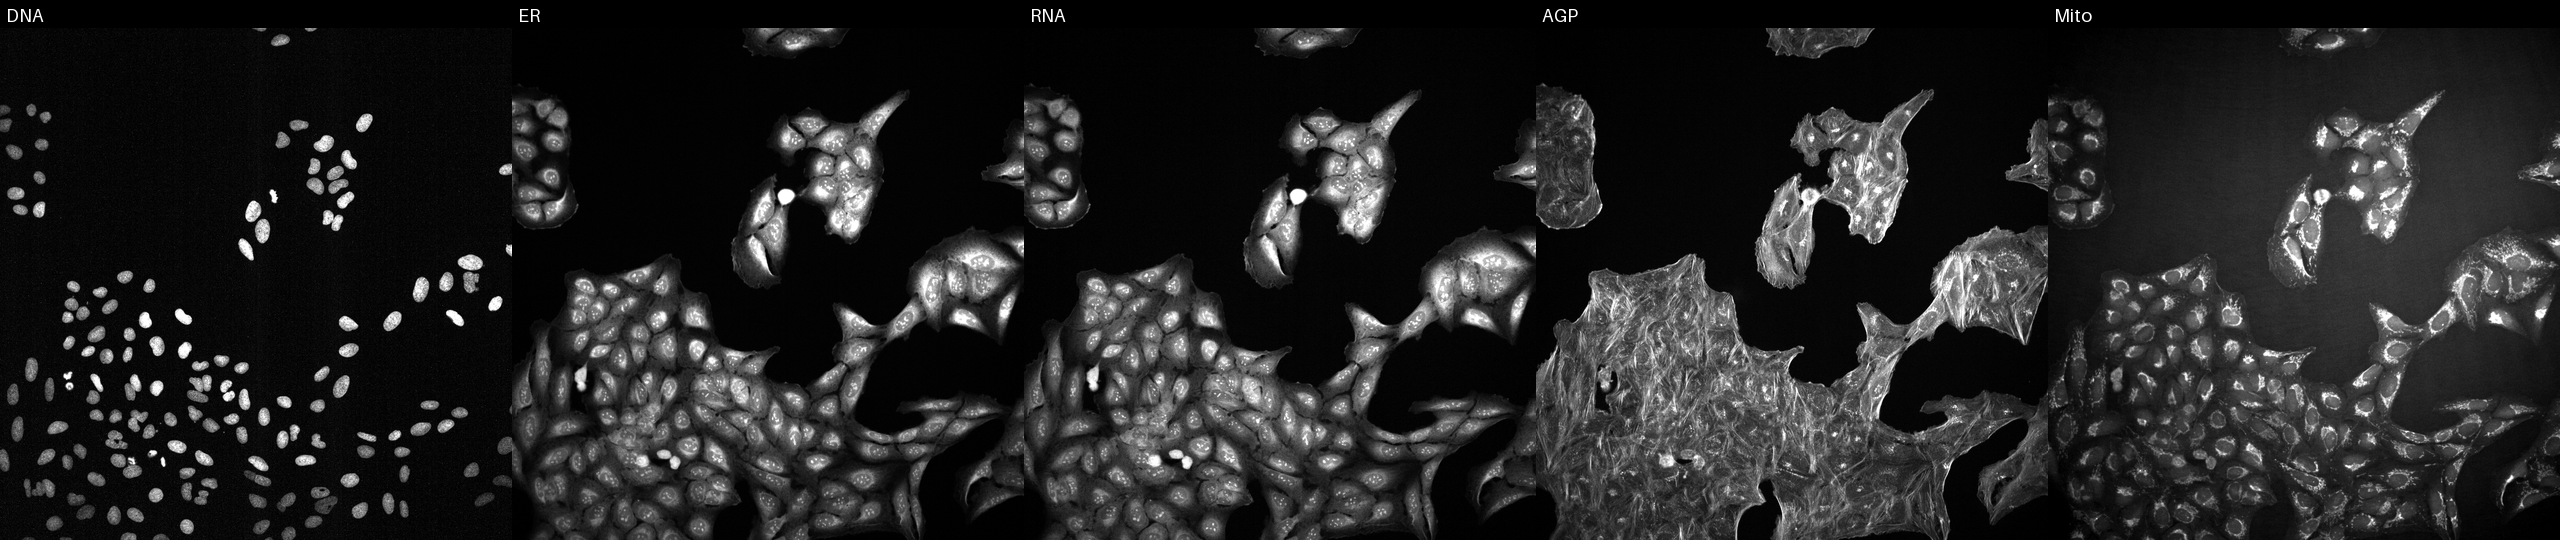
U2OS cells, Cell Painting assay, treated with DMSO vehicle only (negative control). From left to right: Hoechst 33342, concanavalin A, SYTO 14, phalloidin and WGA, MitoTracker. Each panel is percentile-stretched 16-bit fluorescence. Source 2, plate 1053599503, well B12.